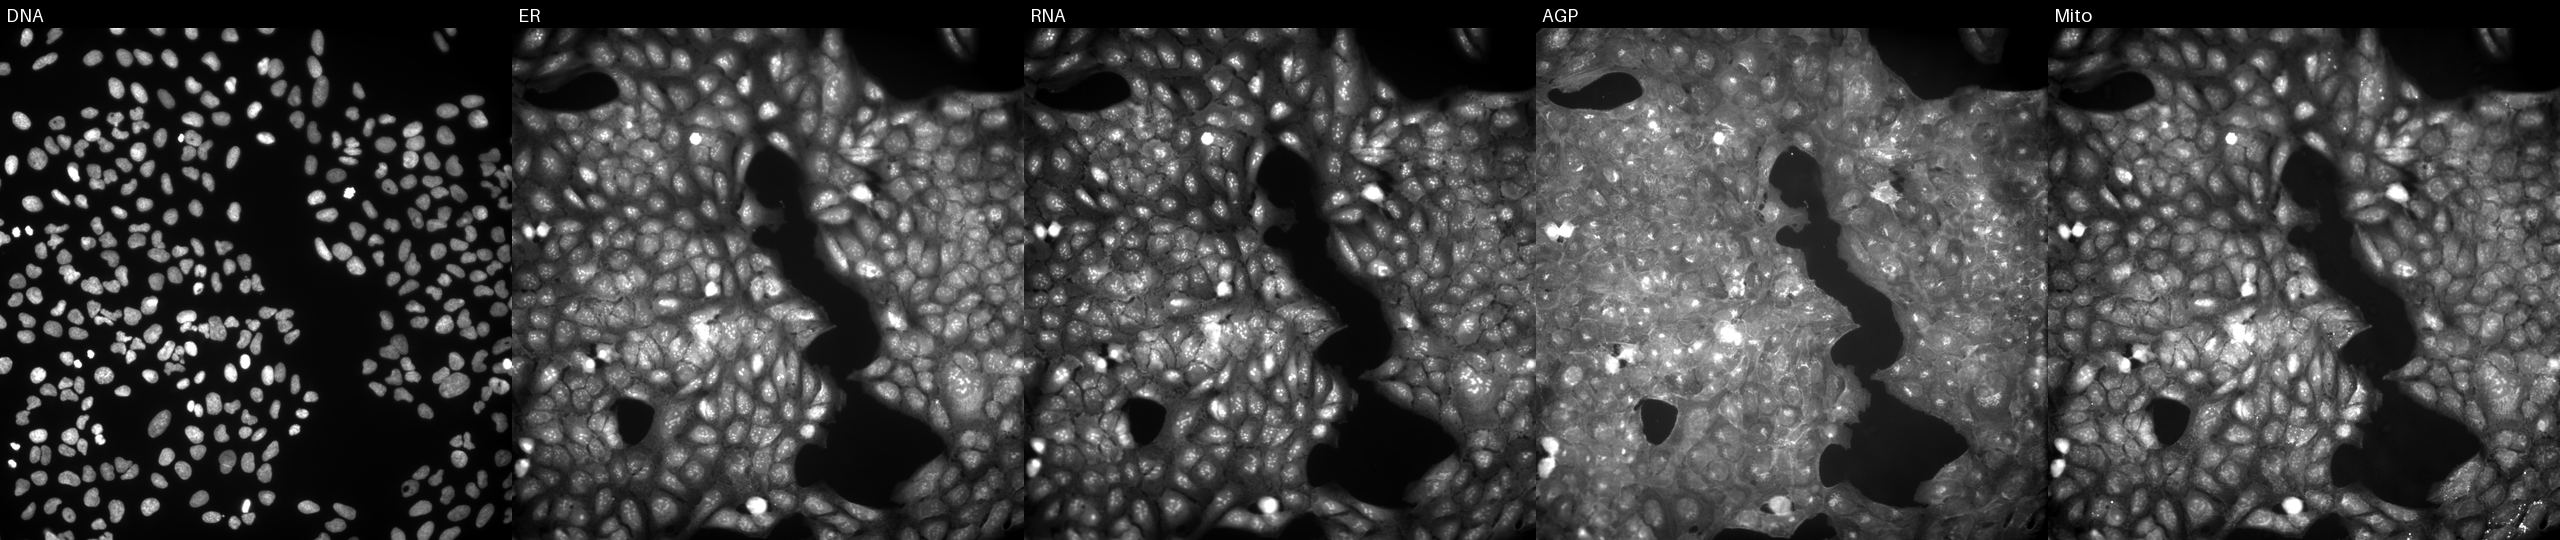
U2OS cells, Cell Painting assay, perturbed with a small-molecule compound (InChIKey YWNDEDYAFFWAJB-UHFFFAOYSA-N) [SMILES: CCOC(=O)c1ccc(NC(=S)NC2CC(C)(C)NC(C)(C)C2)cc1]. Panels show, left to right, Hoechst 33342, concanavalin A, SYTO 14, phalloidin and WGA, MitoTracker. Each panel is percentile-stretched 16-bit fluorescence.